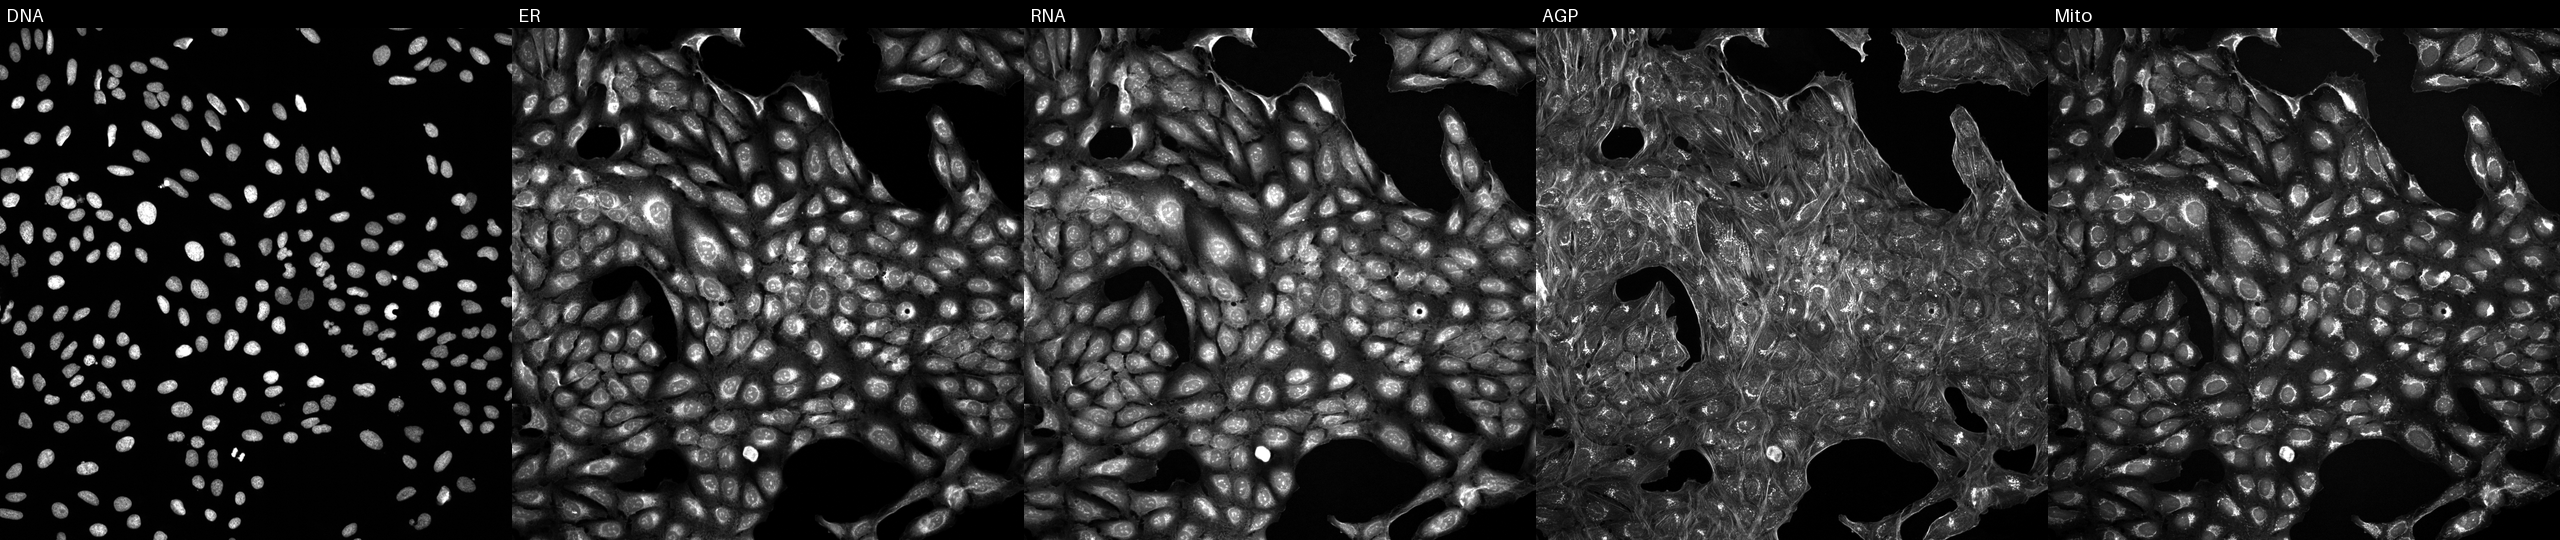
This image strip shows the five Cell Painting channels for a single field of U2OS cells treated with a small-molecule compound (InChIKey JPGQOUSTVILISH-UHFFFAOYSA-N). Panels show, left to right, DNA (nuclei); ER (endoplasmic reticulum); RNA (nucleoli and cytoplasmic RNA); AGP (actin cytoskeleton, Golgi, and plasma membrane); Mito (mitochondria).